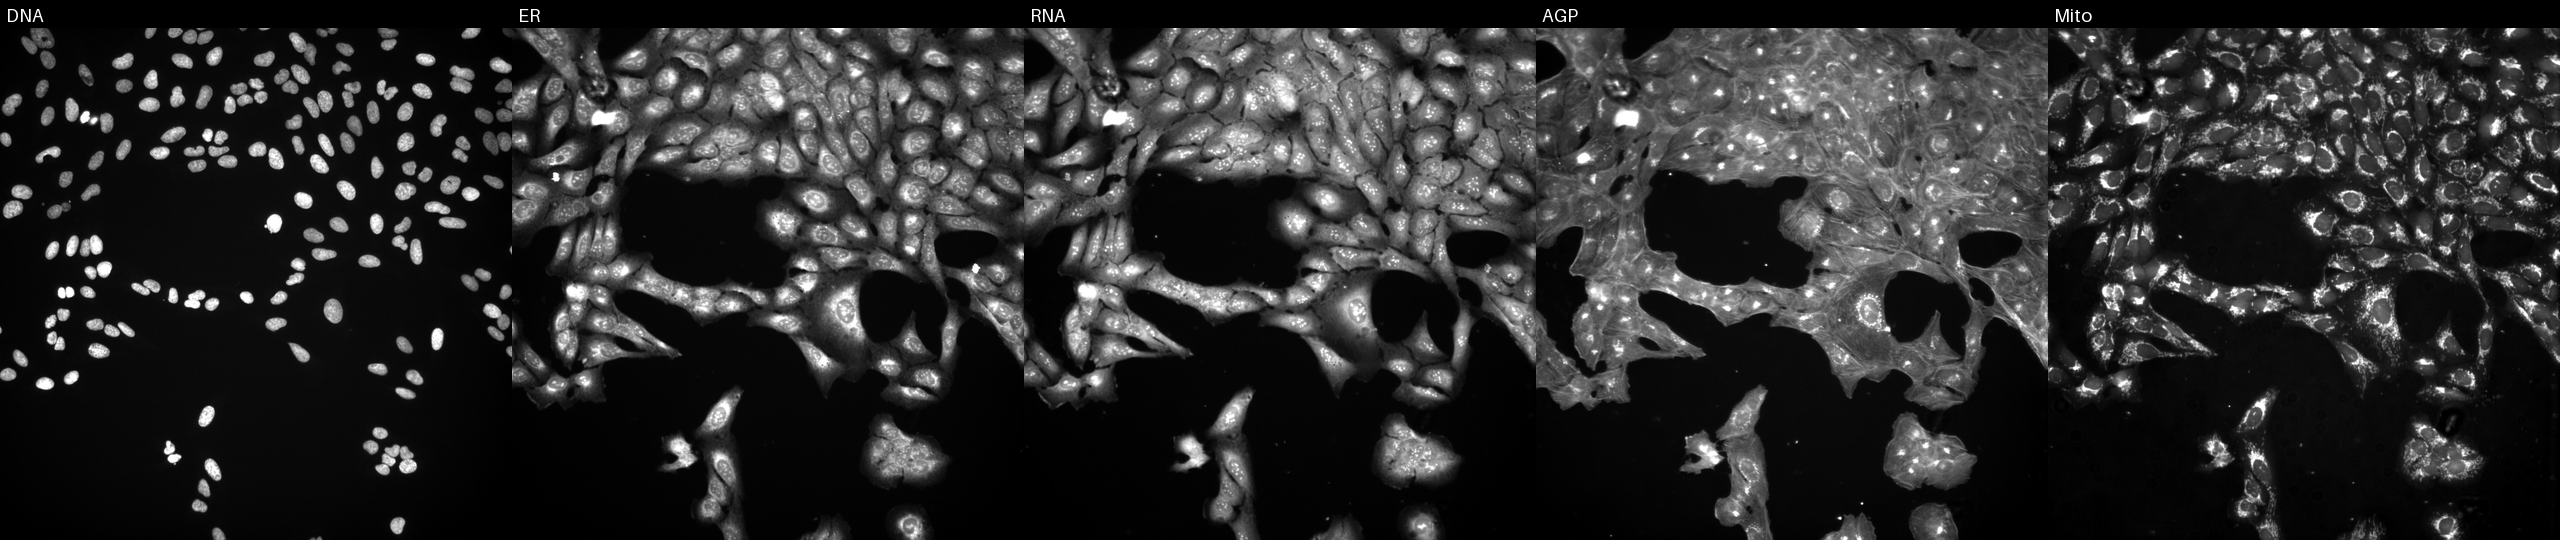
Five-channel Cell Painting image of U2OS cells perturbed with a small-molecule compound. From left to right: DNA, ER, RNA, AGP, and Mito. Source 3, plate BR5867a3, well C19.